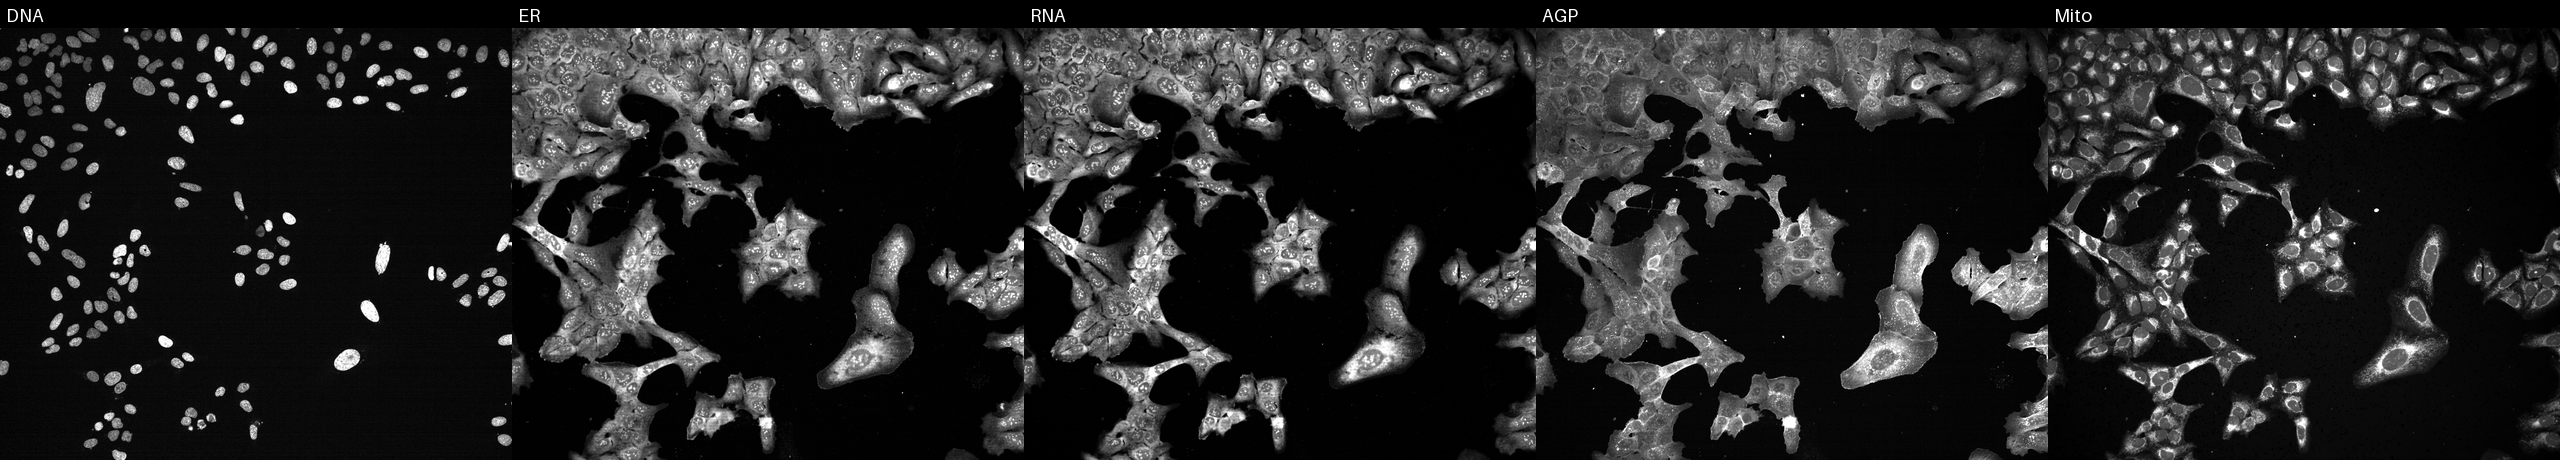
U2OS cells, Cell Painting assay, CRISPR-edited to disrupt MGLL (JUMP id JCP2022_804166). Channels (left→right): Hoechst 33342, concanavalin A, SYTO 14, phalloidin and WGA, MitoTracker. Each panel is percentile-stretched 16-bit fluorescence.